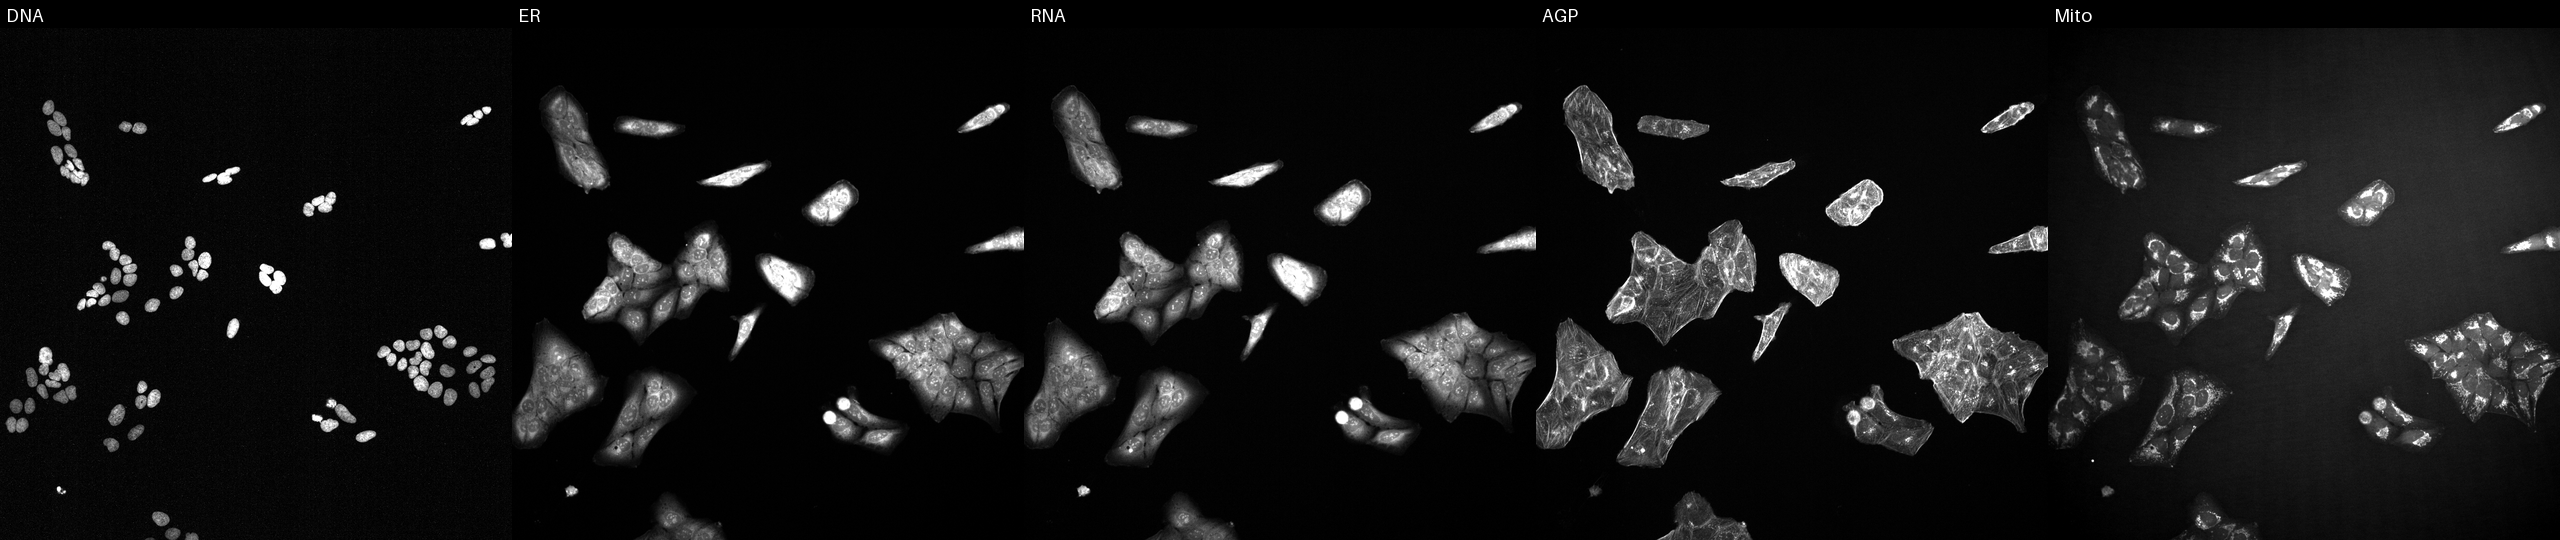
From left to right: DNA (nuclei); ER (endoplasmic reticulum); RNA (nucleoli and cytoplasmic RNA); AGP (actin cytoskeleton, Golgi, and plasma membrane); Mito (mitochondria). U2OS osteosarcoma cells treated with a small-molecule compound (InChIKey PBBRWFOVCUAONR-UHFFFAOYSA-N) (JUMP id JCP2022_067432). Cell Painting assay, JUMP-CP dataset.